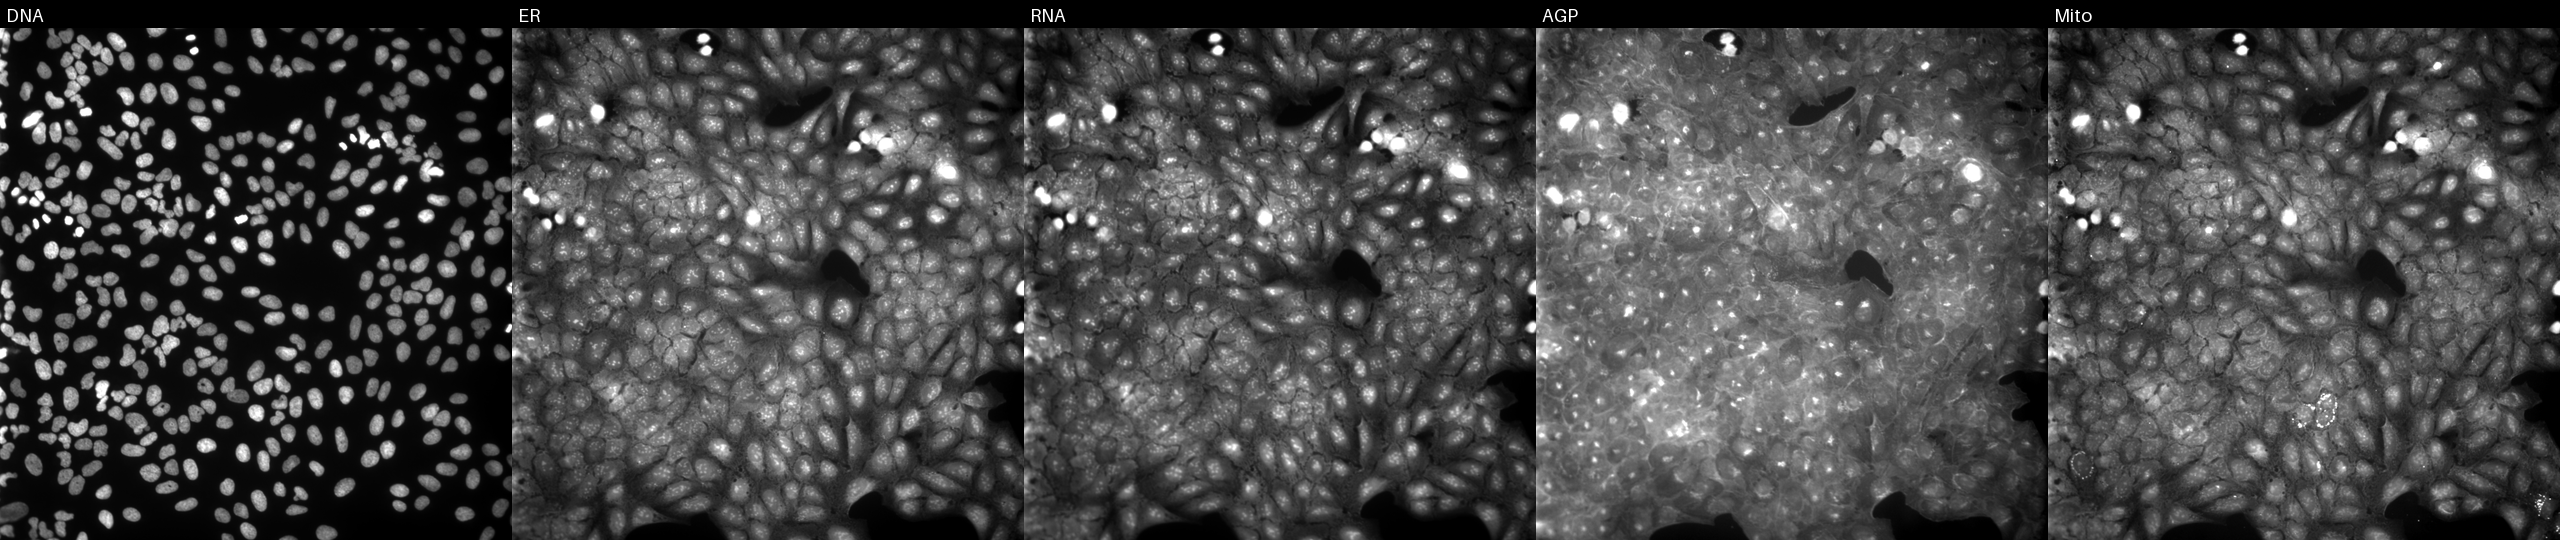
High-content fluorescence microscopy (Cell Painting). Cell line: U2OS. Perturbation: treated with a small-molecule compound (JUMP id JCP2022_017454). Channels (left→right): DNA (nuclei); ER (endoplasmic reticulum); RNA (nucleoli and cytoplasmic RNA); AGP (actin cytoskeleton, Golgi, and plasma membrane); Mito (mitochondria).